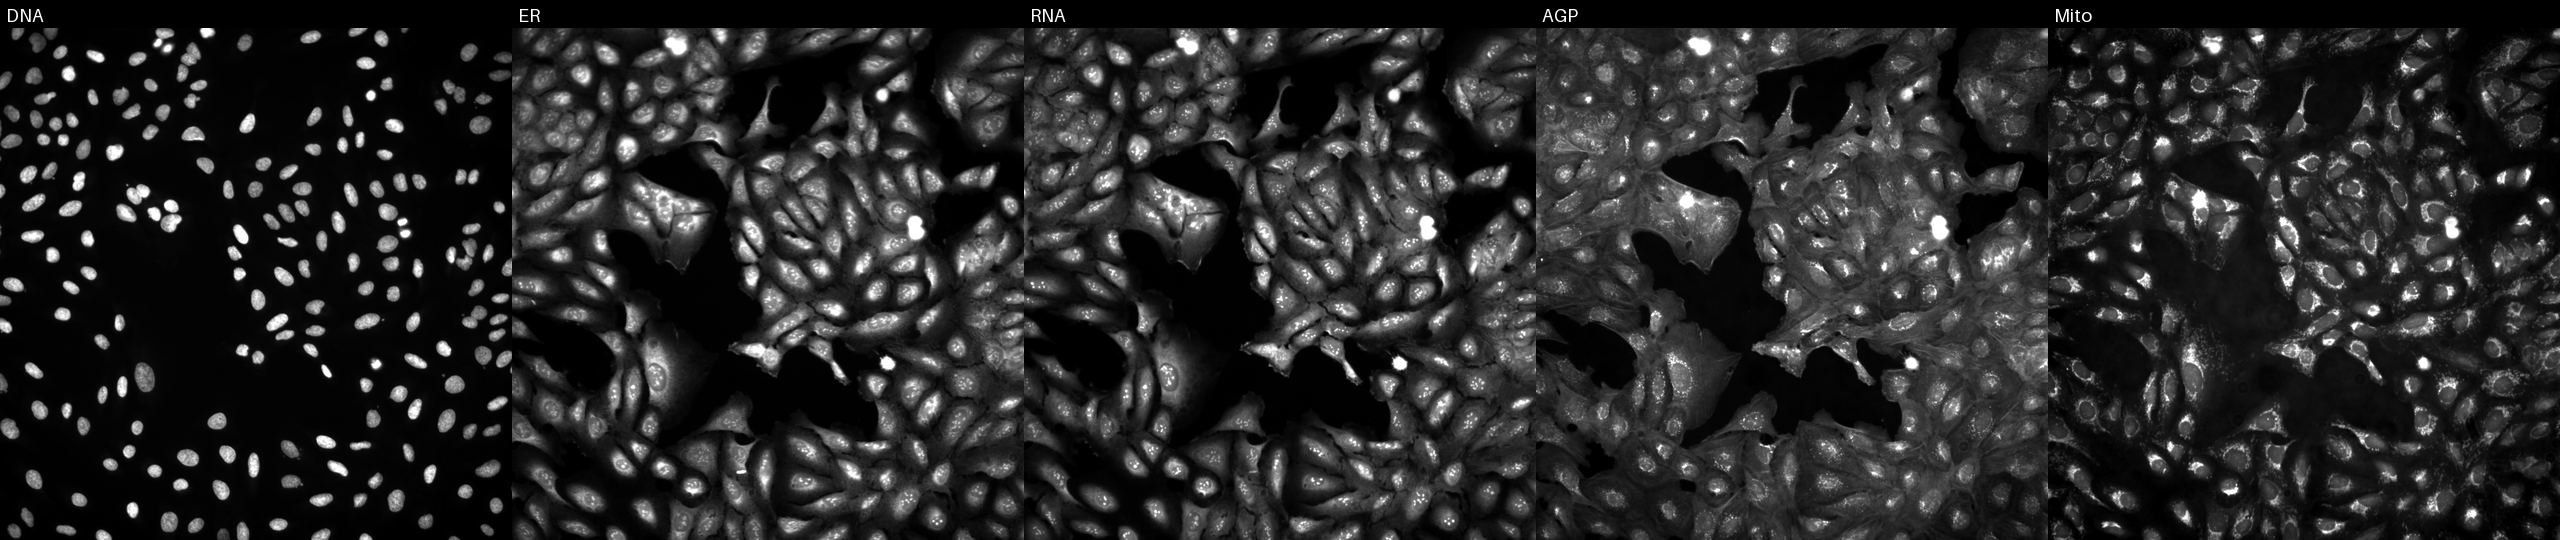
High-content fluorescence microscopy (Cell Painting). Cell line: U2OS. Perturbation: in an empty control well (no perturbation) (JUMP id JCP2022_999999). The five panels, left to right, show DNA, ER, RNA, AGP, and Mito.